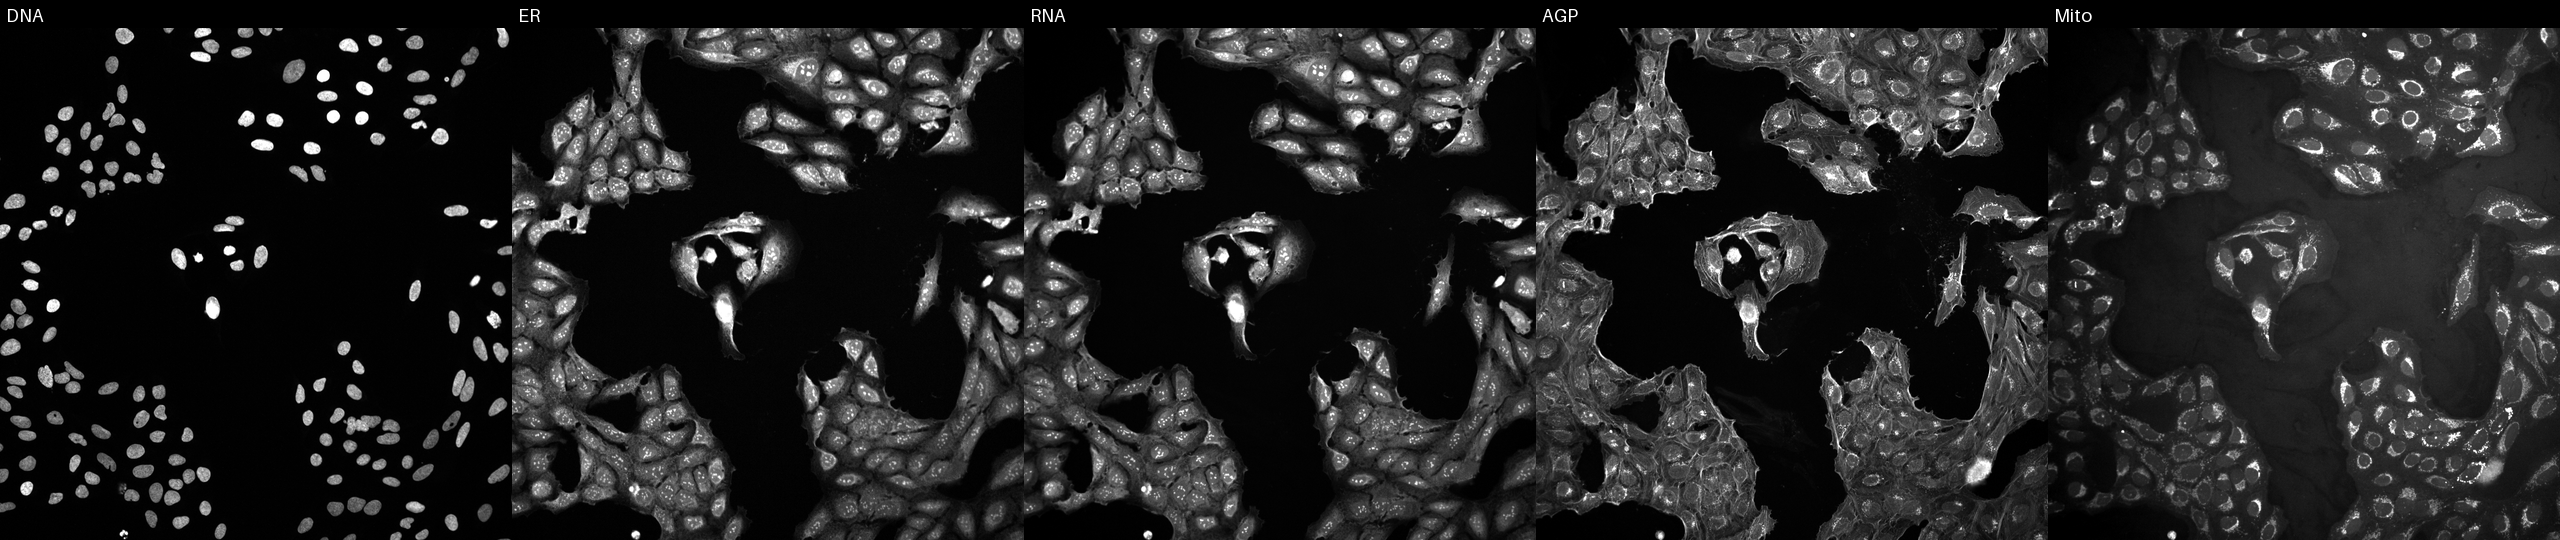
JUMP Cell Painting — COMPOUND plate. U2OS cells in an empty control well (no perturbation). Panels show, left to right, DNA (nuclei); ER (endoplasmic reticulum); RNA (nucleoli and cytoplasmic RNA); AGP (actin cytoskeleton, Golgi, and plasma membrane); Mito (mitochondria).